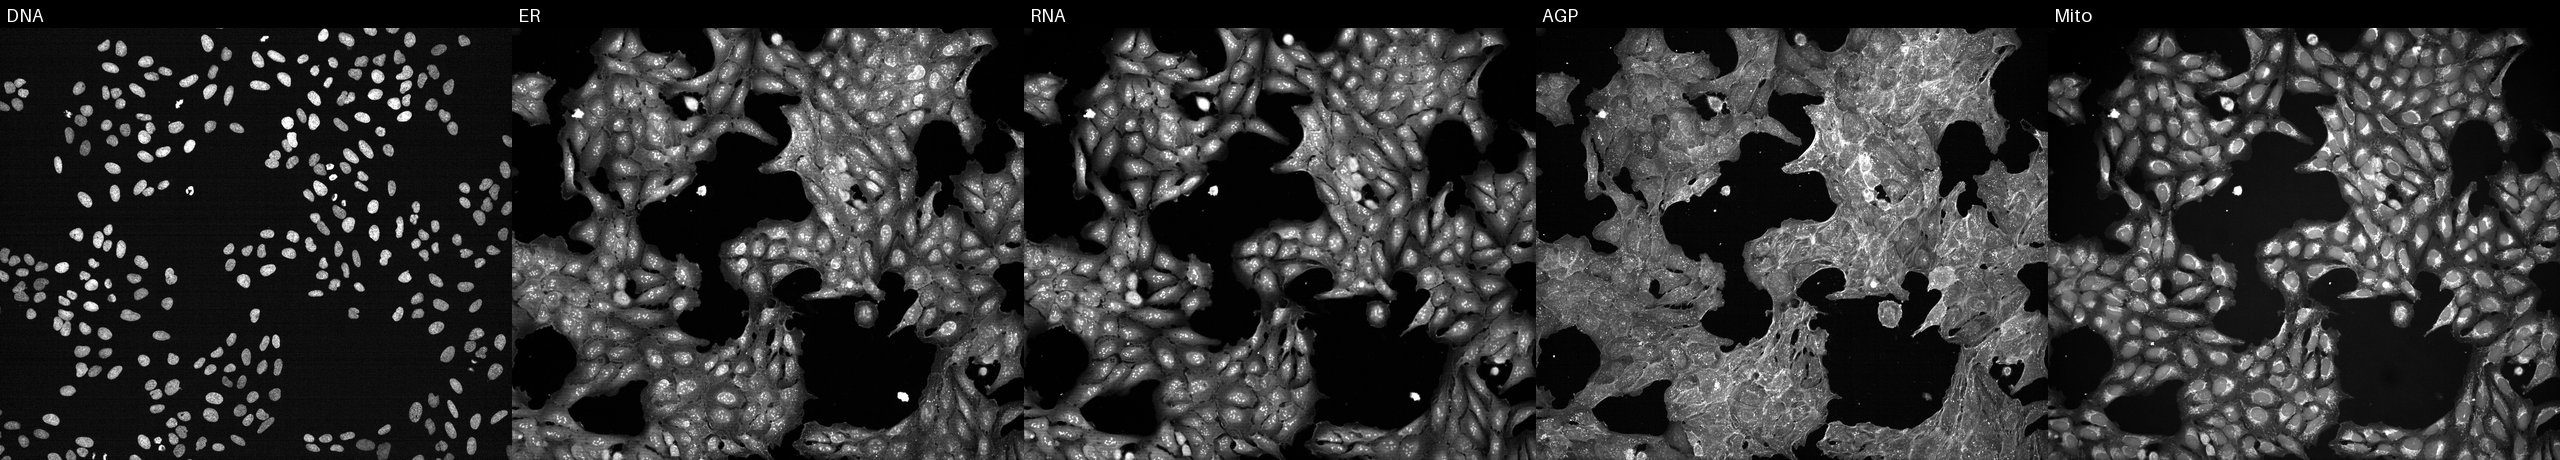
U2OS cells, Cell Painting assay, exposed to DMSO alone as a negative control (JUMP id JCP2022_033924). From left to right: Hoechst 33342, concanavalin A, SYTO 14, phalloidin and WGA, MitoTracker. Each panel is percentile-stretched 16-bit fluorescence.